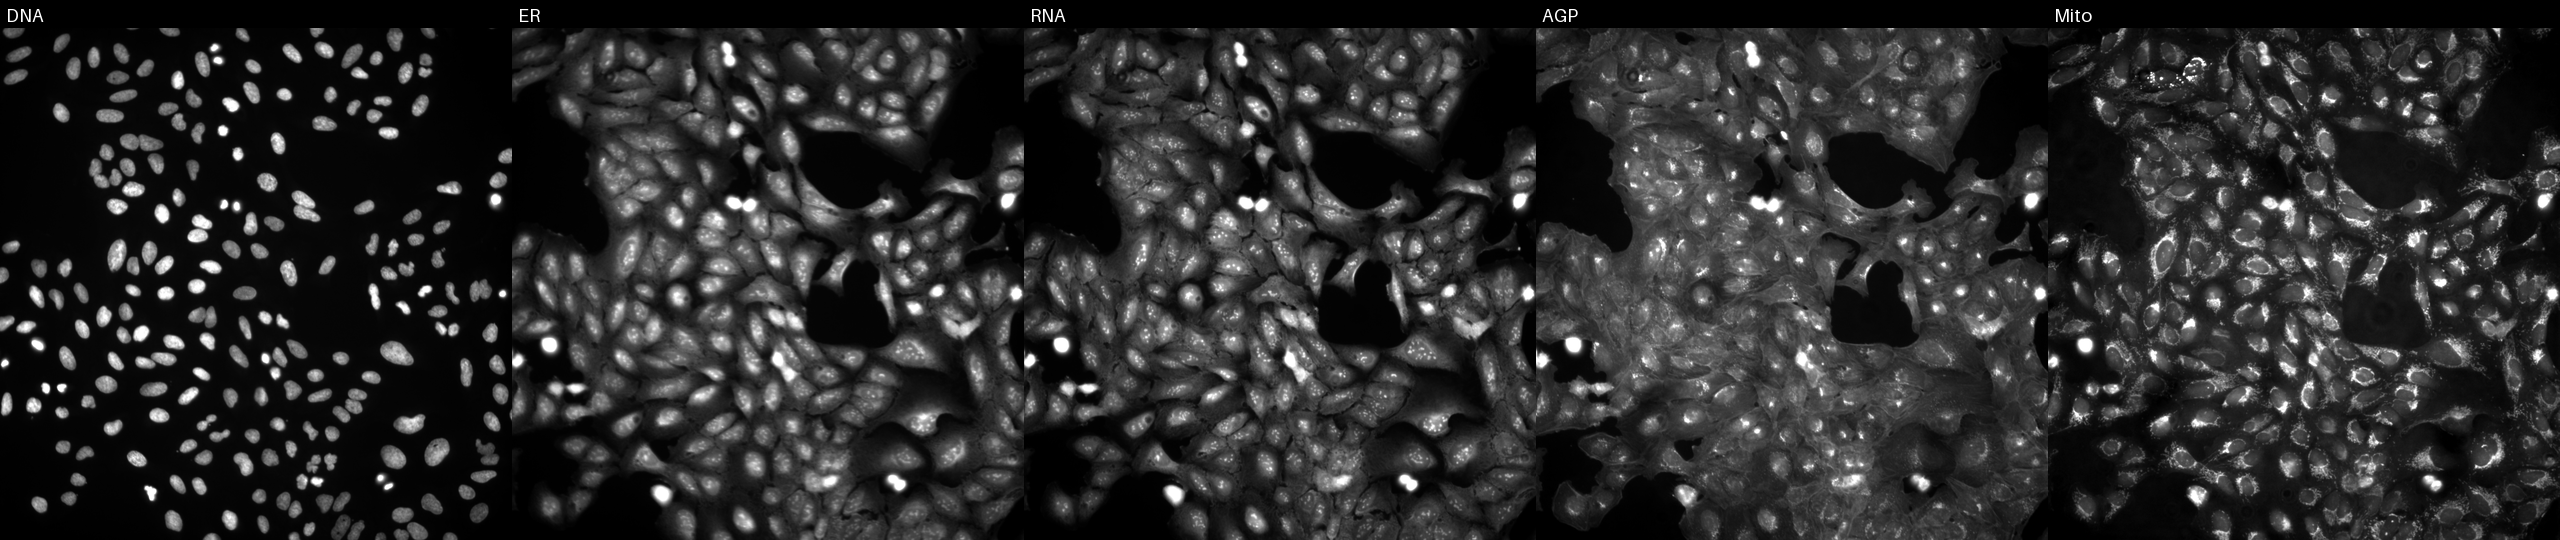
U2OS cells, Cell Painting assay, untreated (empty-well control) (JUMP id JCP2022_999999). The five panels, left to right, show DNA, ER, RNA, AGP, and Mito. Each panel is percentile-stretched 16-bit fluorescence.